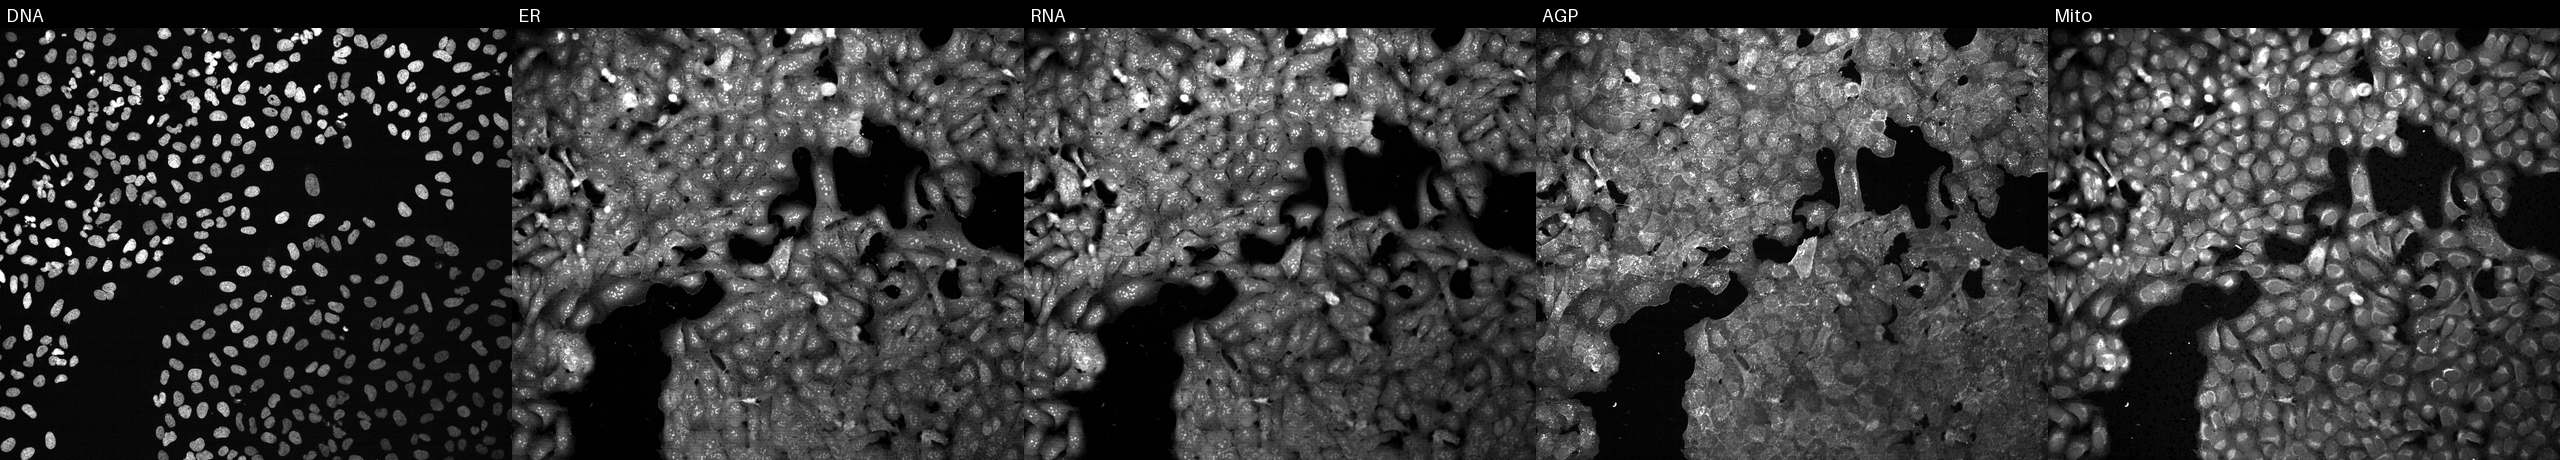
Panels show, left to right, DNA, ER, RNA, AGP, and Mito. U2OS osteosarcoma cells exposed to the positive-control compound NVS-PAK1-1. Cell Painting assay, JUMP-CP dataset.